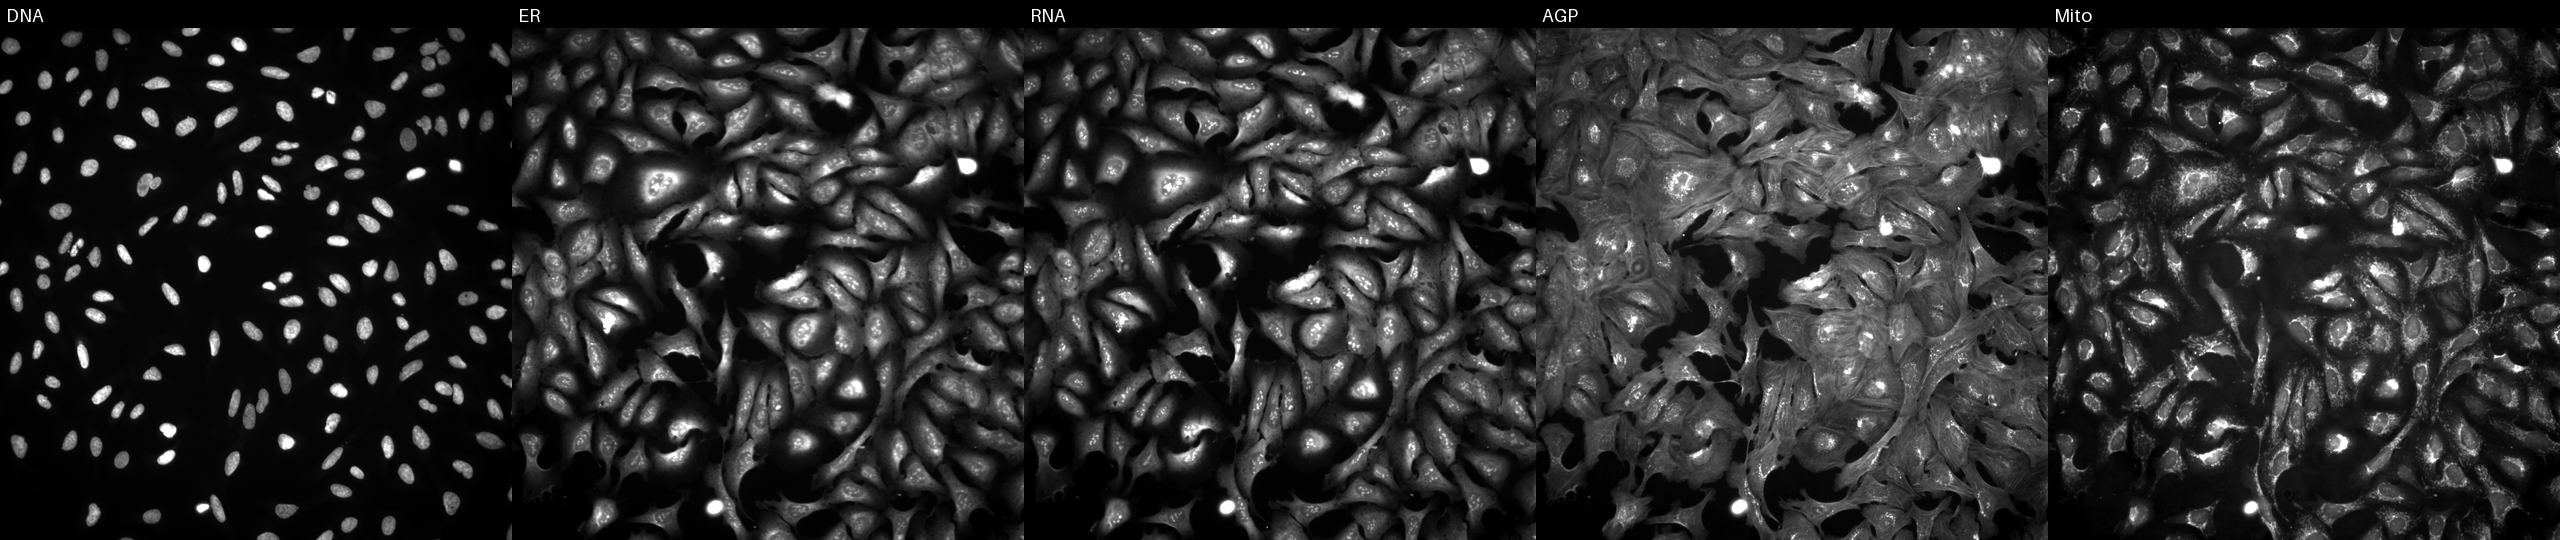
Channels (left→right): DNA, ER, RNA, AGP, and Mito. U2OS osteosarcoma cells with IGKV1-5 overexpressed (ORF). Cell Painting assay, JUMP-CP dataset.